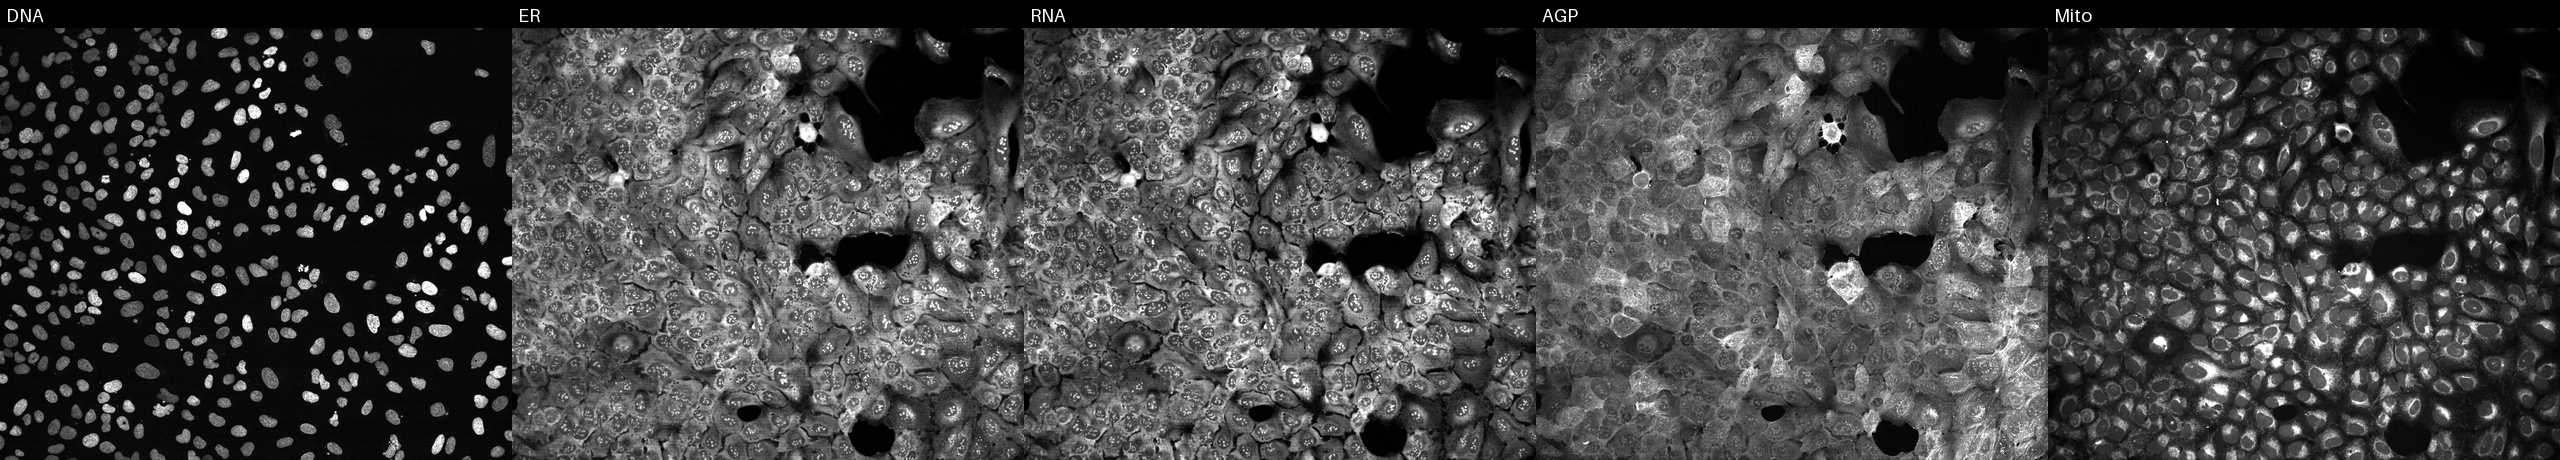
High-content fluorescence microscopy (Cell Painting). Cell line: U2OS. Perturbation: CRISPR-edited to disrupt FANCC (JUMP id JCP2022_802264). Channels (left→right): DNA (nuclei); ER (endoplasmic reticulum); RNA (nucleoli and cytoplasmic RNA); AGP (actin cytoskeleton, Golgi, and plasma membrane); Mito (mitochondria). Source 13, plate CP-CC9-R2-01, well M06.